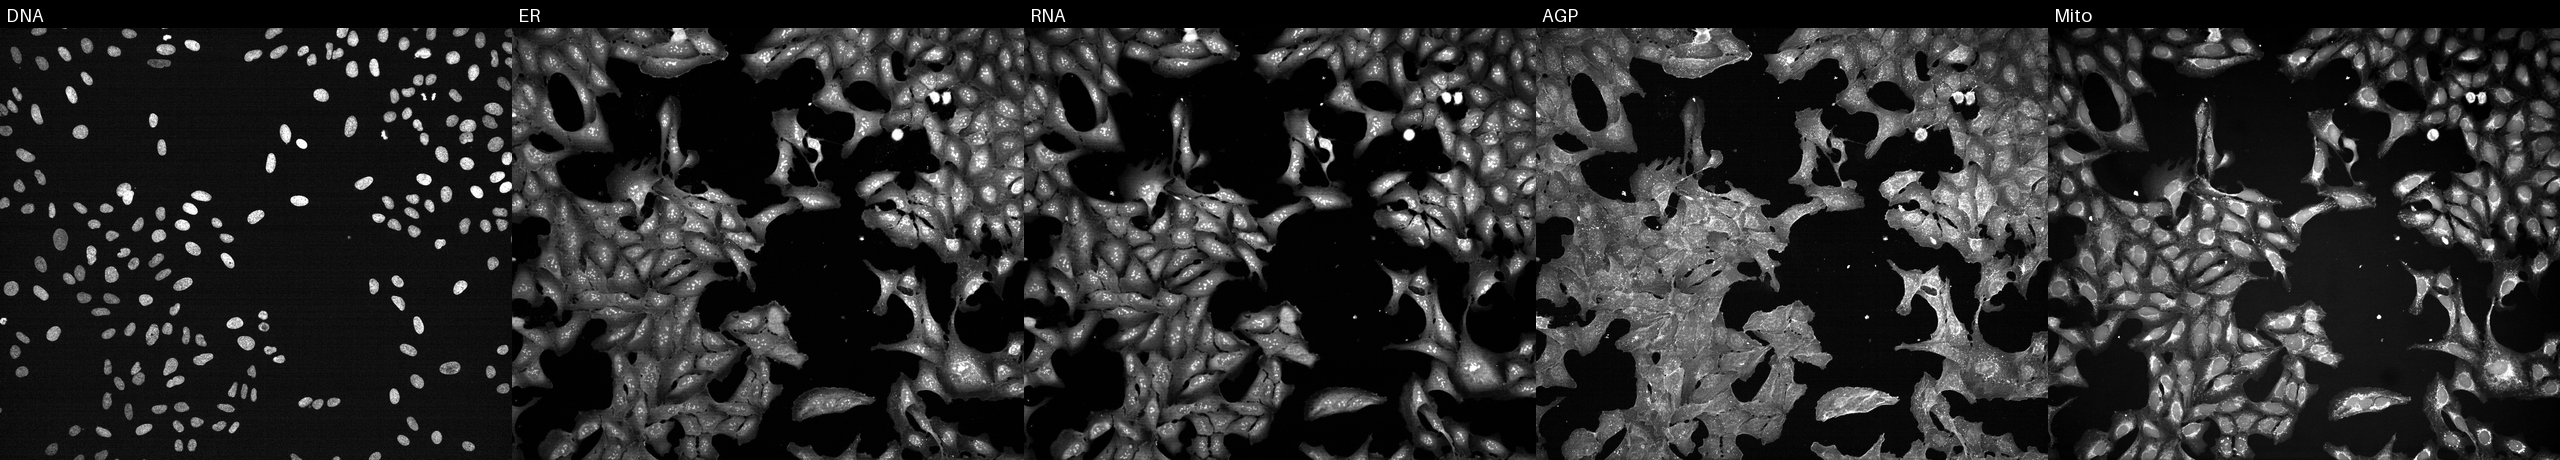
Five-channel Cell Painting image of U2OS cells treated with a small-molecule compound (InChIKey YGSDEFSMJLZEOE-UHFFFAOYSA-N) [SMILES: O=C(O)c1ccccc1O] (JUMP id JCP2022_108326). Panels show, left to right, Hoechst 33342, concanavalin A, SYTO 14, phalloidin and WGA, MitoTracker.